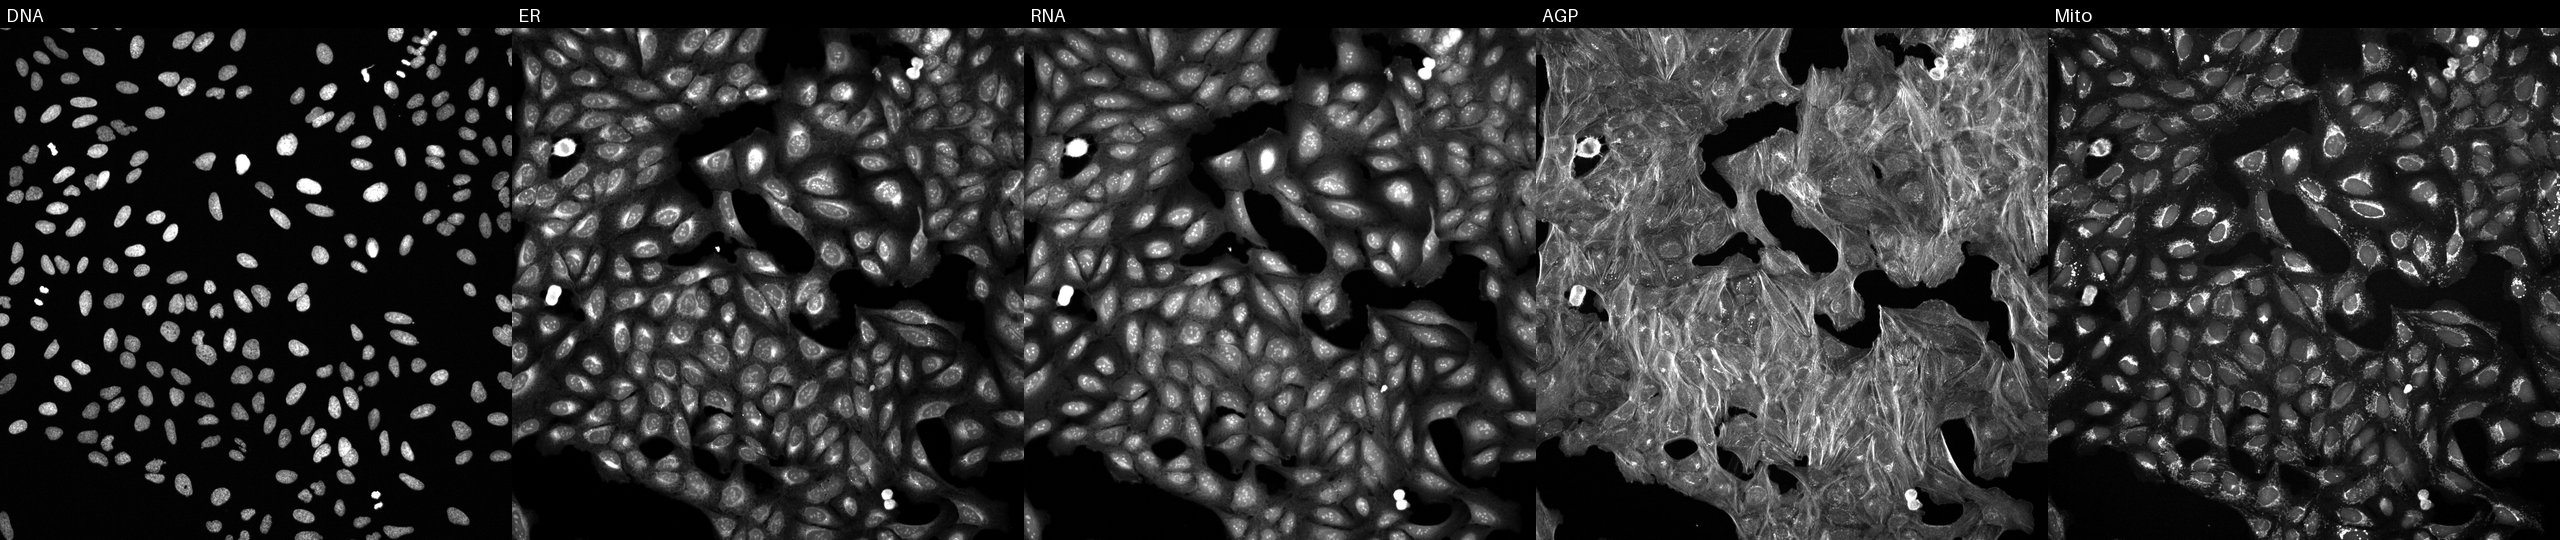
This image strip shows the five Cell Painting channels for a single field of U2OS cells exposed to a small-molecule compound (InChIKey IZURPXBFTJJFPZ-UHFFFAOYSA-N). Channels (left→right): DNA (nuclei); ER (endoplasmic reticulum); RNA (nucleoli and cytoplasmic RNA); AGP (actin cytoskeleton, Golgi, and plasma membrane); Mito (mitochondria). Source 6, plate 110000293083, well E15.